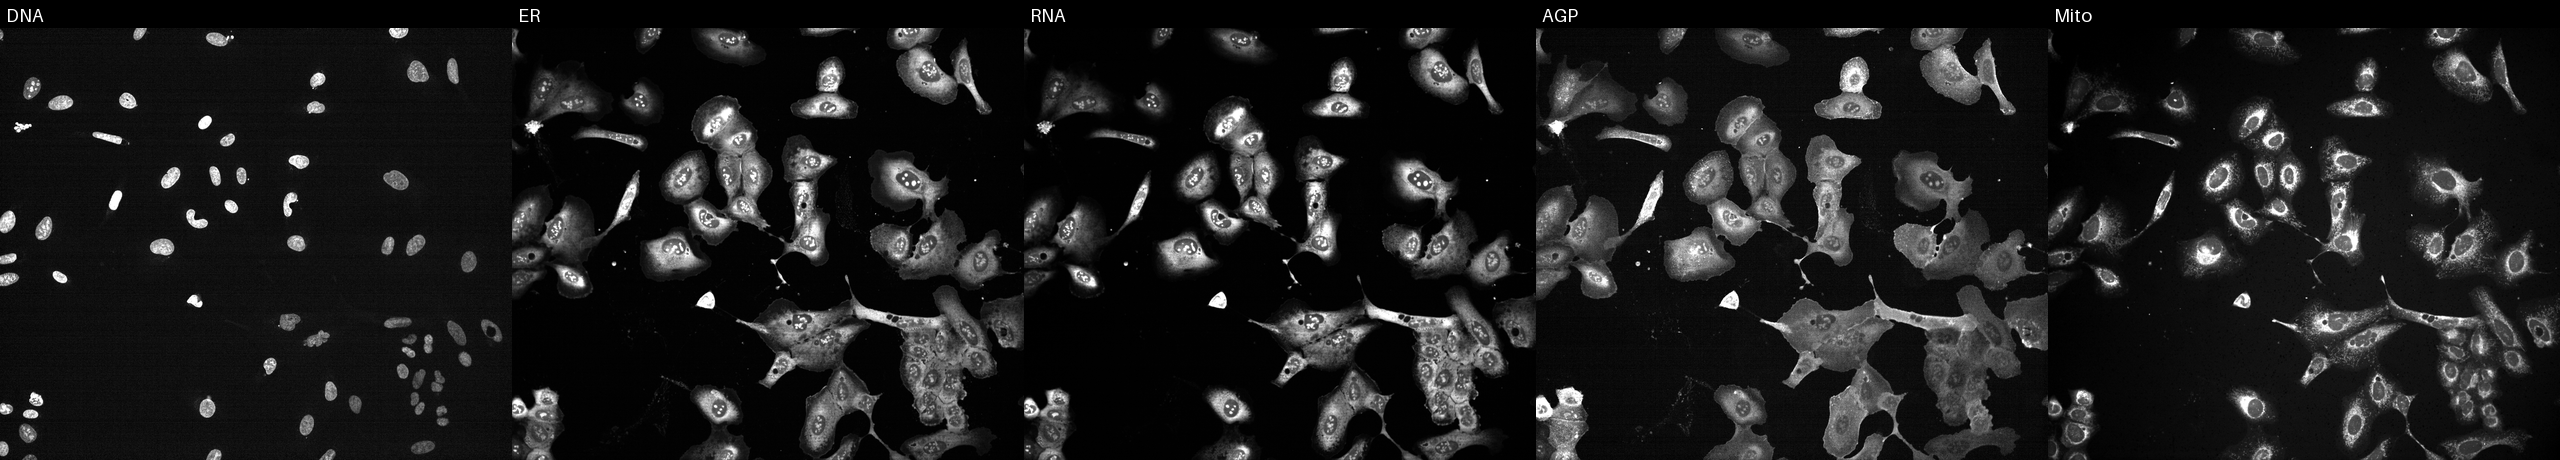
The five panels, left to right, show DNA, ER, RNA, AGP, and Mito. U2OS osteosarcoma cells following CRISPR knockout of RRM2 (JUMP id JCP2022_806130). Cell Painting assay, JUMP-CP dataset.